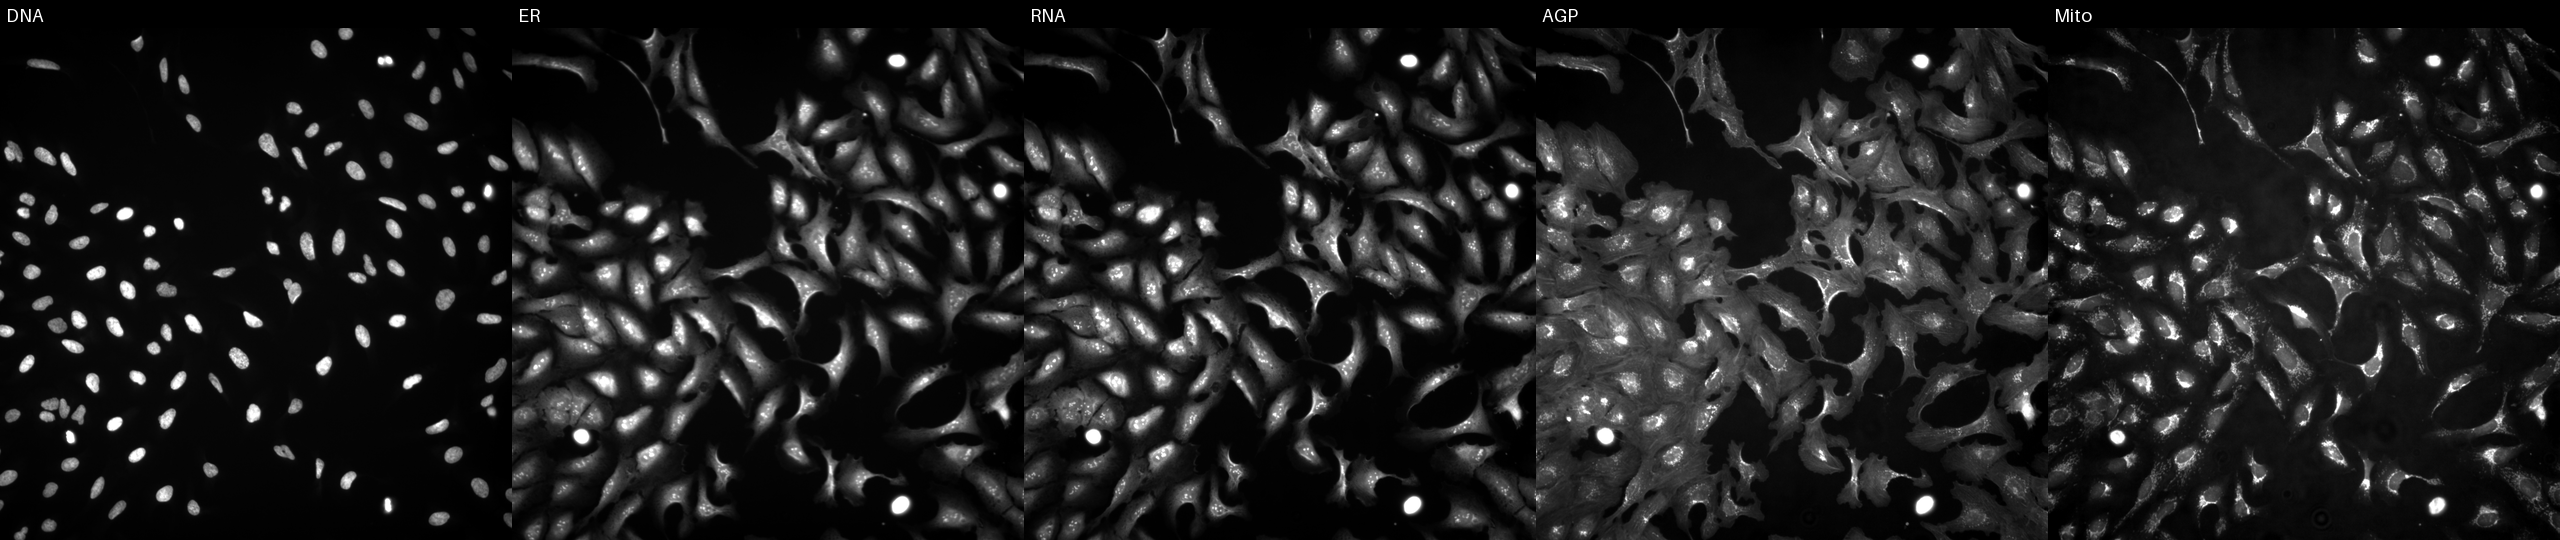
This image strip shows the five Cell Painting channels for a single field of U2OS cells overexpressing EGR1 via ORF transduction. Channels (left→right): DNA (nuclei); ER (endoplasmic reticulum); RNA (nucleoli and cytoplasmic RNA); AGP (actin cytoskeleton, Golgi, and plasma membrane); Mito (mitochondria).